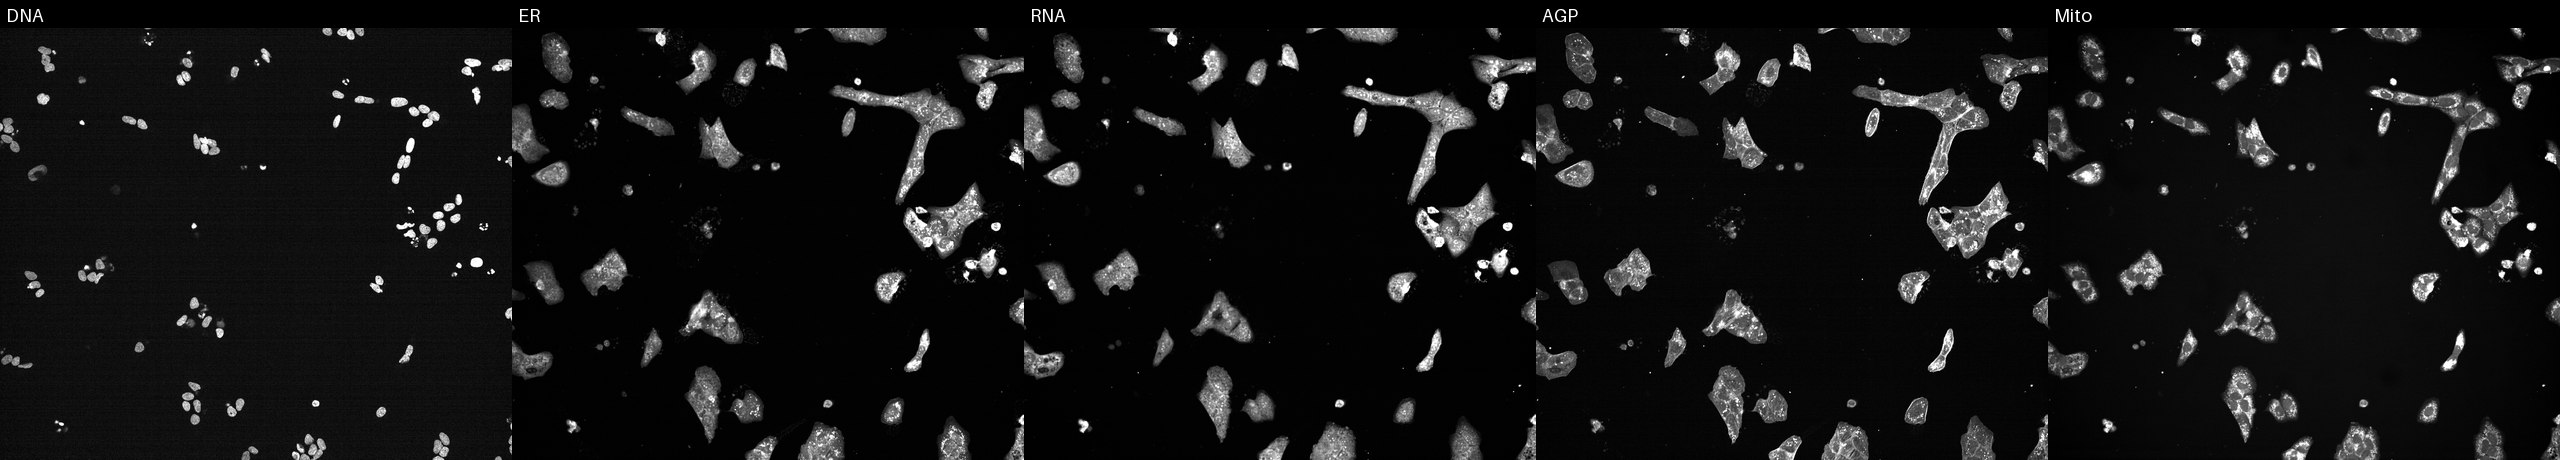
This image strip shows the five Cell Painting channels for a single field of U2OS cells perturbed with a small-molecule compound (InChIKey NBTNHSGBRGTFJS-UHFFFAOYSA-N). The five panels, left to right, show Hoechst 33342, concanavalin A, SYTO 14, phalloidin and WGA, MitoTracker. Source 7, plate CP3-SC1-25, well K01.